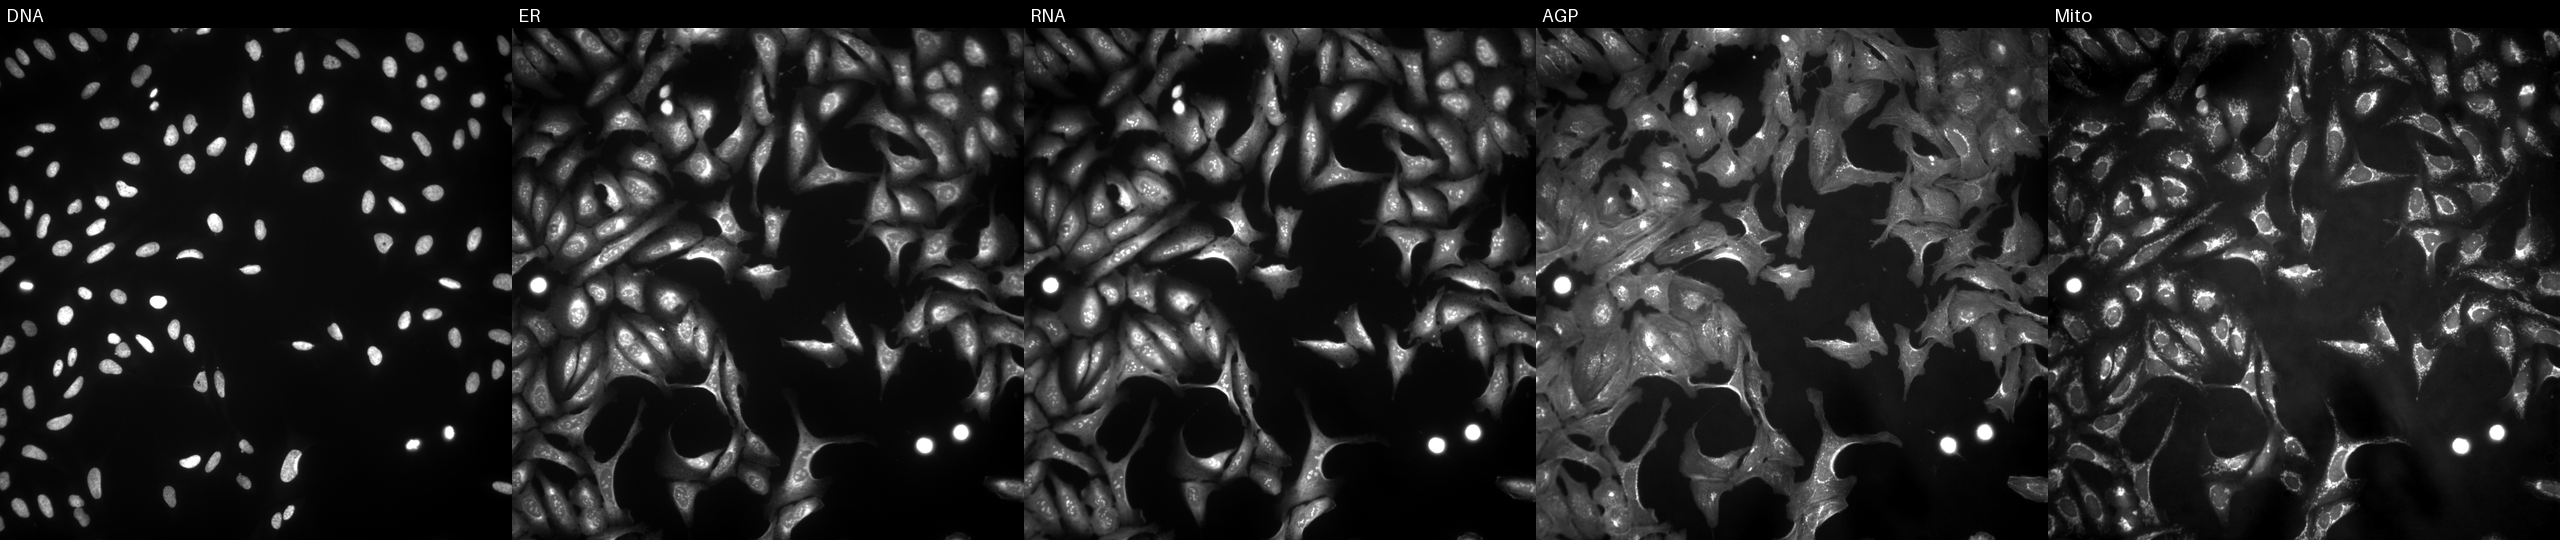
JUMP Cell Painting — ORF plate. U2OS cells overexpressing CDC25C via ORF transduction. Panels show, left to right, DNA (nuclei); ER (endoplasmic reticulum); RNA (nucleoli and cytoplasmic RNA); AGP (actin cytoskeleton, Golgi, and plasma membrane); Mito (mitochondria). Source 4, plate BR00123506, well F20.